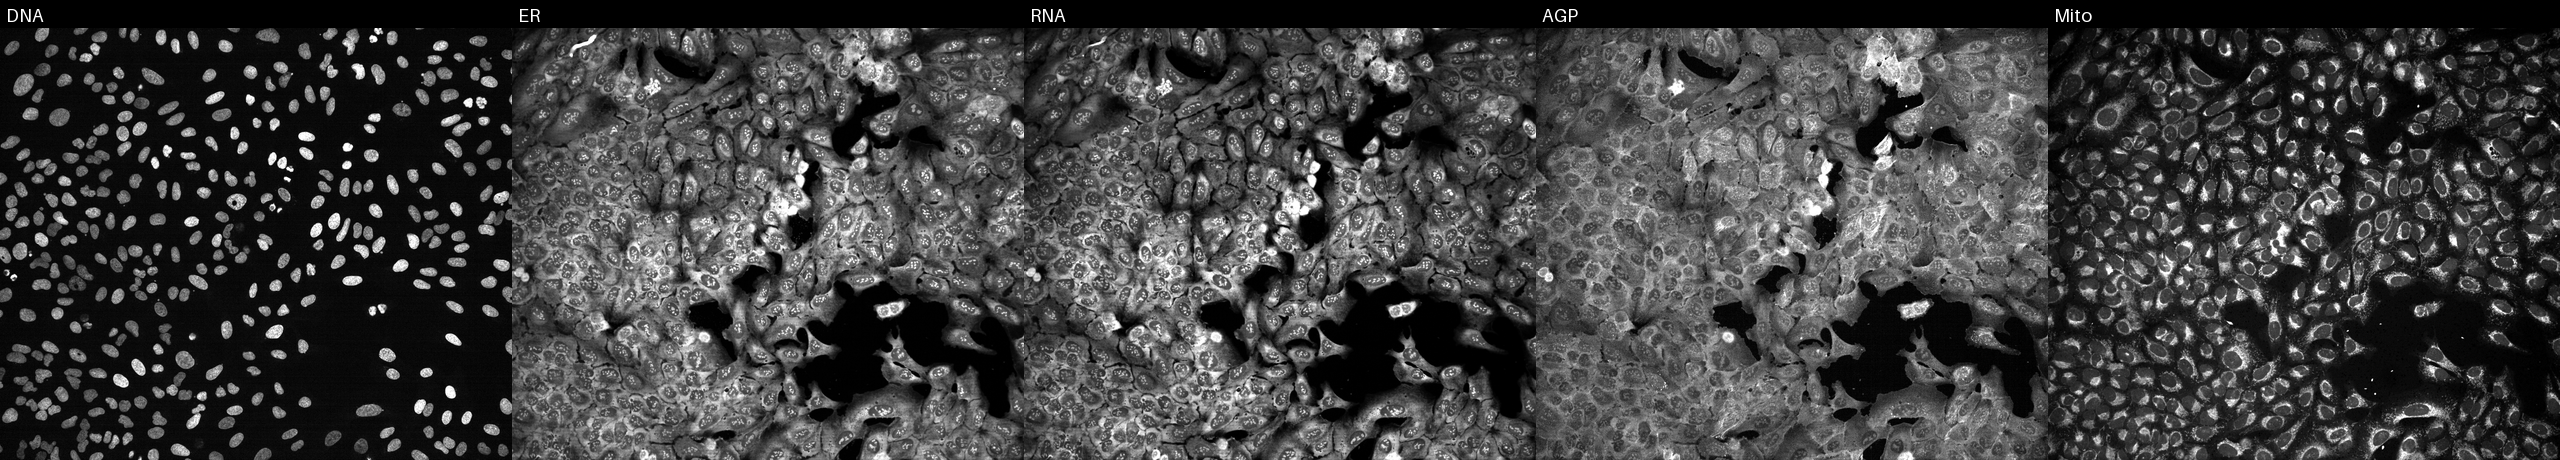
JUMP Cell Painting — CRISPR plate. U2OS cells CRISPR-edited to disrupt ANG (JUMP id JCP2022_800453). The five panels, left to right, show DNA, ER, RNA, AGP, and Mito.